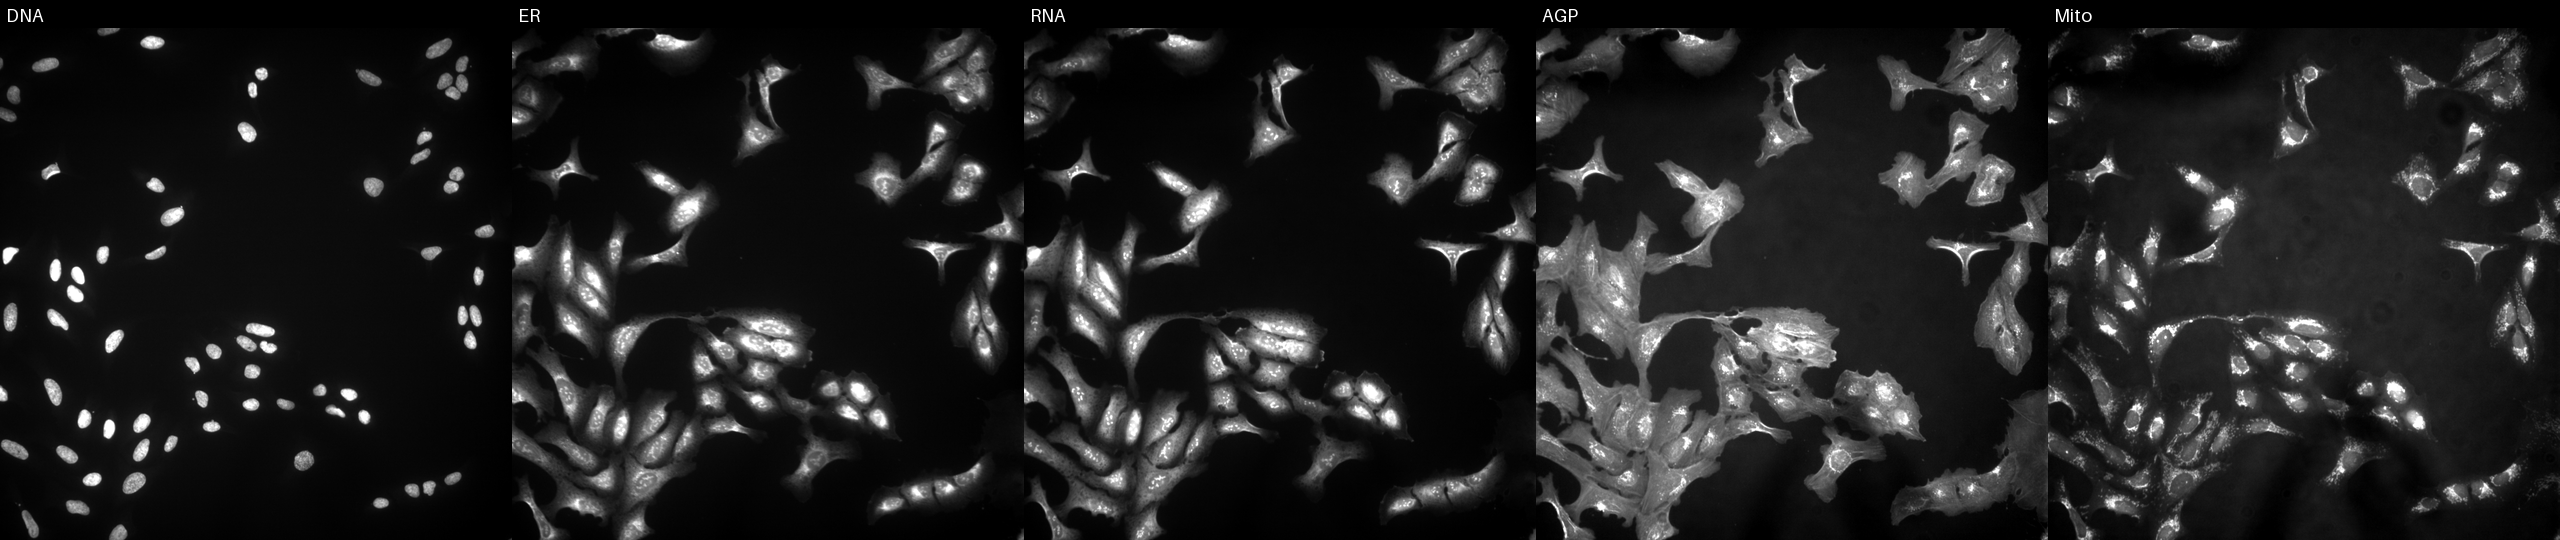
U2OS cells, Cell Painting assay, overexpressing G3BP1 via ORF transduction (JUMP id JCP2022_902184). The five panels, left to right, show DNA (nuclei); ER (endoplasmic reticulum); RNA (nucleoli and cytoplasmic RNA); AGP (actin cytoskeleton, Golgi, and plasma membrane); Mito (mitochondria). Each panel is percentile-stretched 16-bit fluorescence.